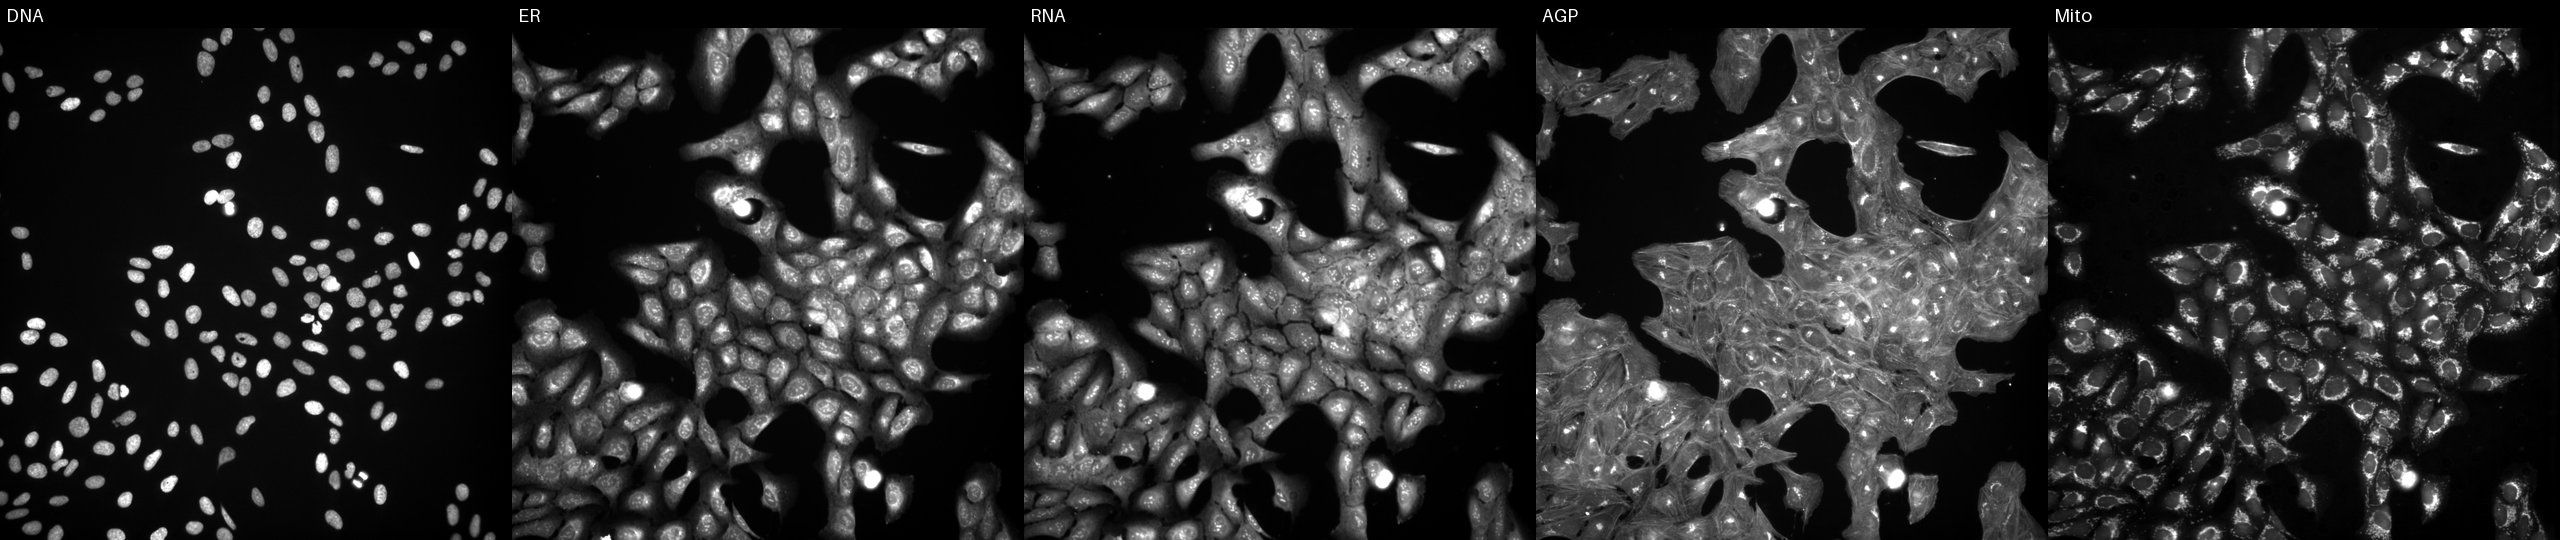
High-content fluorescence microscopy (Cell Painting). Cell line: U2OS. Perturbation: perturbed with a small-molecule compound (InChIKey CBZSLKJHWJVQIW-UHFFFAOYSA-N) [SMILES: O=S(=O)(c1ccccc1)c1[nH]c(=Nc2cccc(O)c2)sc1Cl] (JUMP id JCP2022_010128). From left to right: Hoechst 33342, concanavalin A, SYTO 14, phalloidin and WGA, MitoTracker.